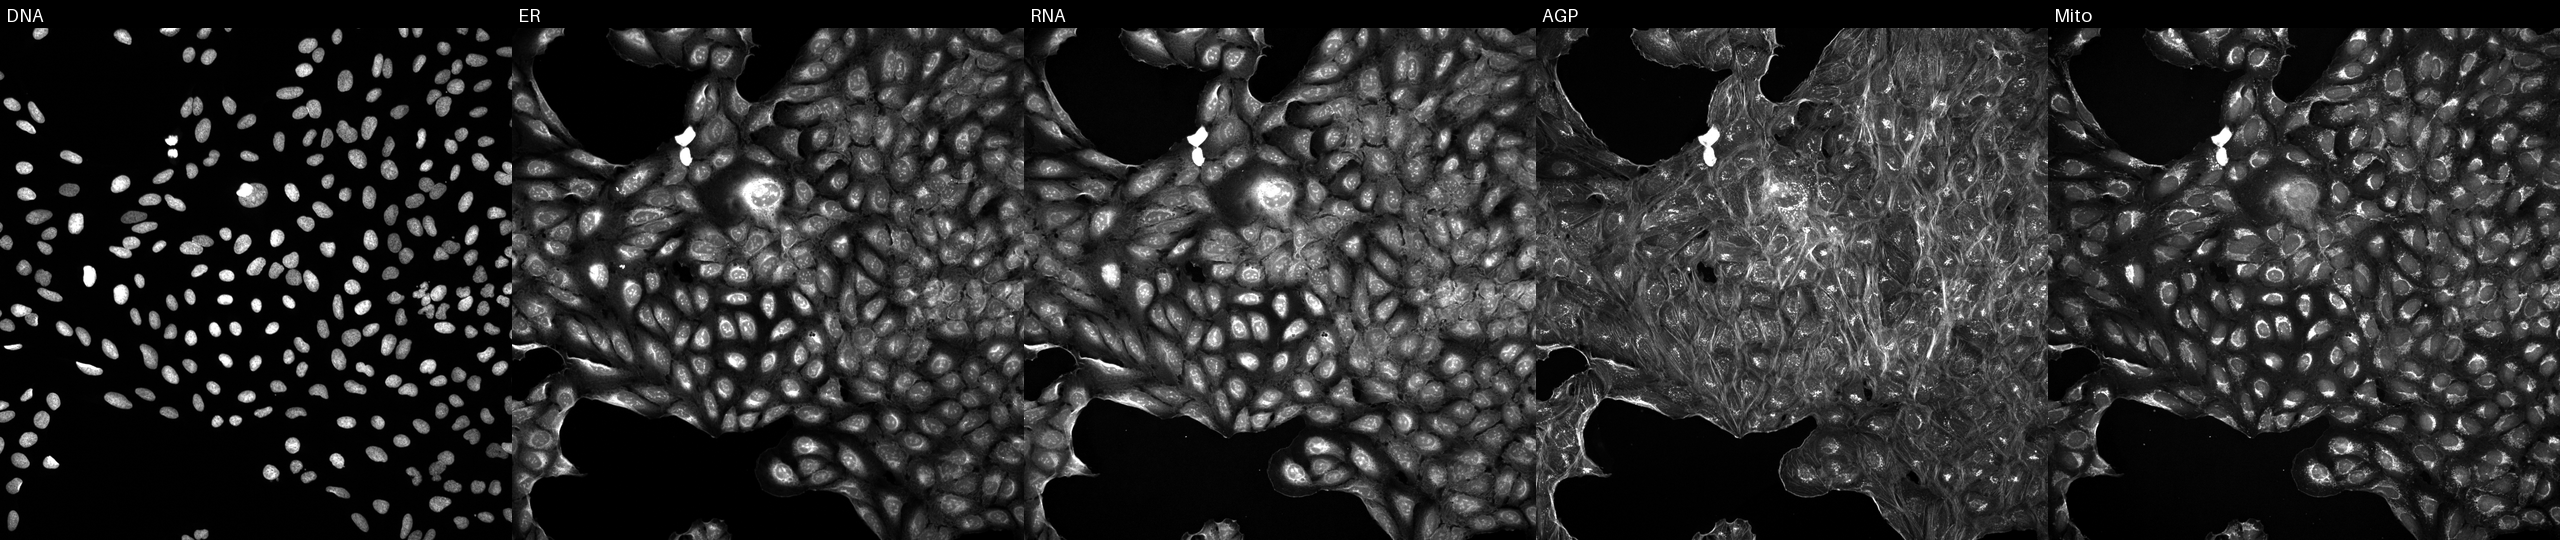
JUMP Cell Painting — TARGET2 plate. U2OS cells treated with a small-molecule compound (InChIKey JYLNVJYYQQXNEK-UHFFFAOYSA-N). The five panels, left to right, show DNA (nuclei); ER (endoplasmic reticulum); RNA (nucleoli and cytoplasmic RNA); AGP (actin cytoskeleton, Golgi, and plasma membrane); Mito (mitochondria).